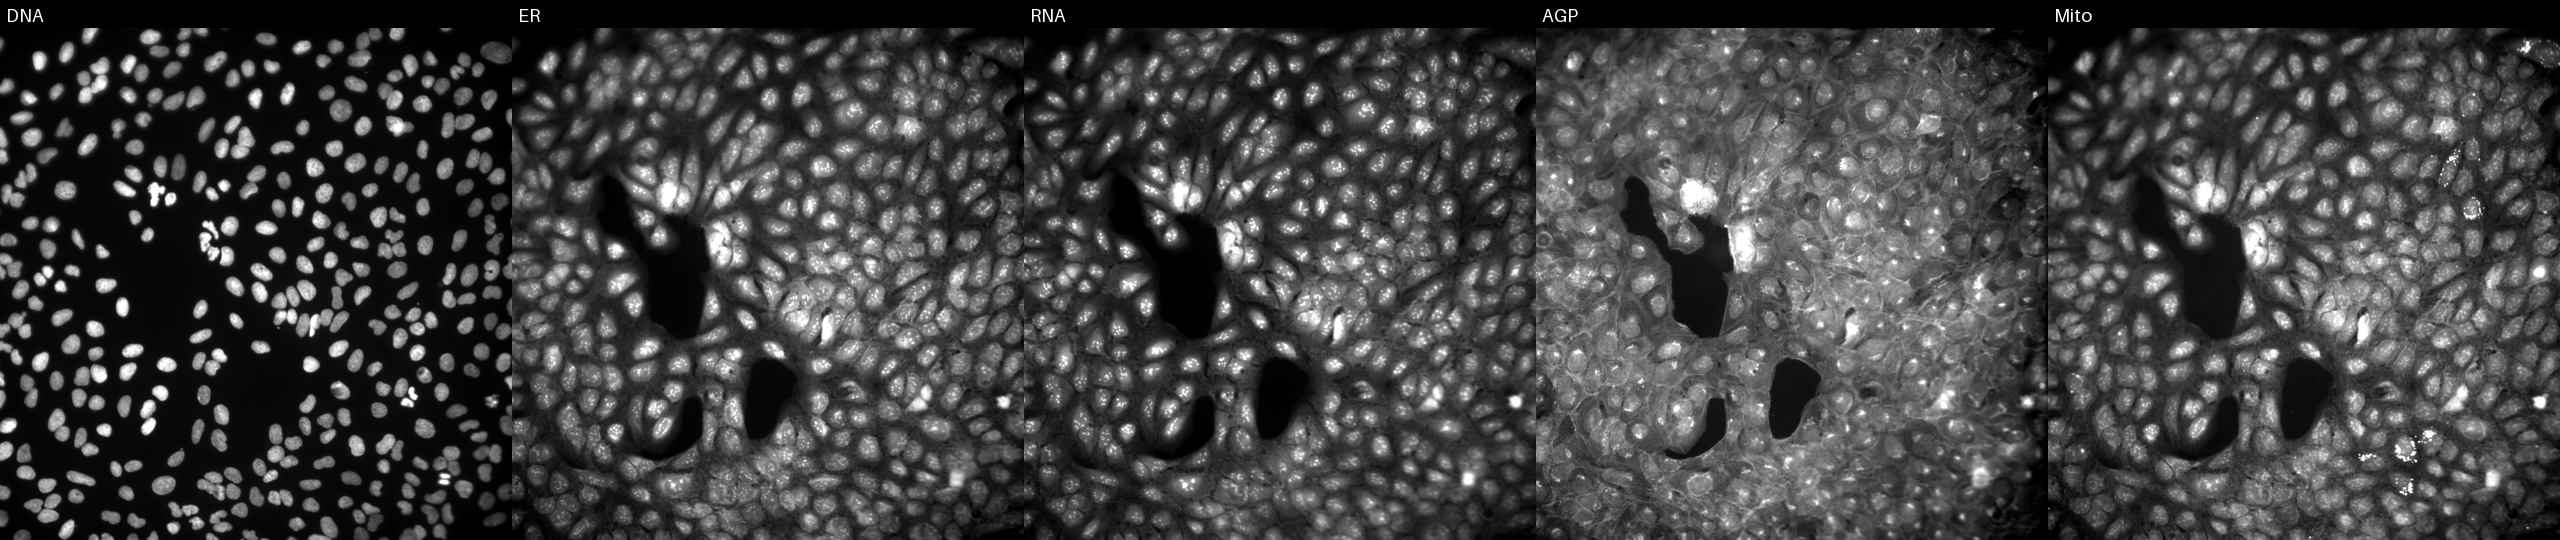
This image strip shows the five Cell Painting channels for a single field of U2OS cells treated with a small-molecule compound. From left to right: Hoechst 33342, concanavalin A, SYTO 14, phalloidin and WGA, MitoTracker.